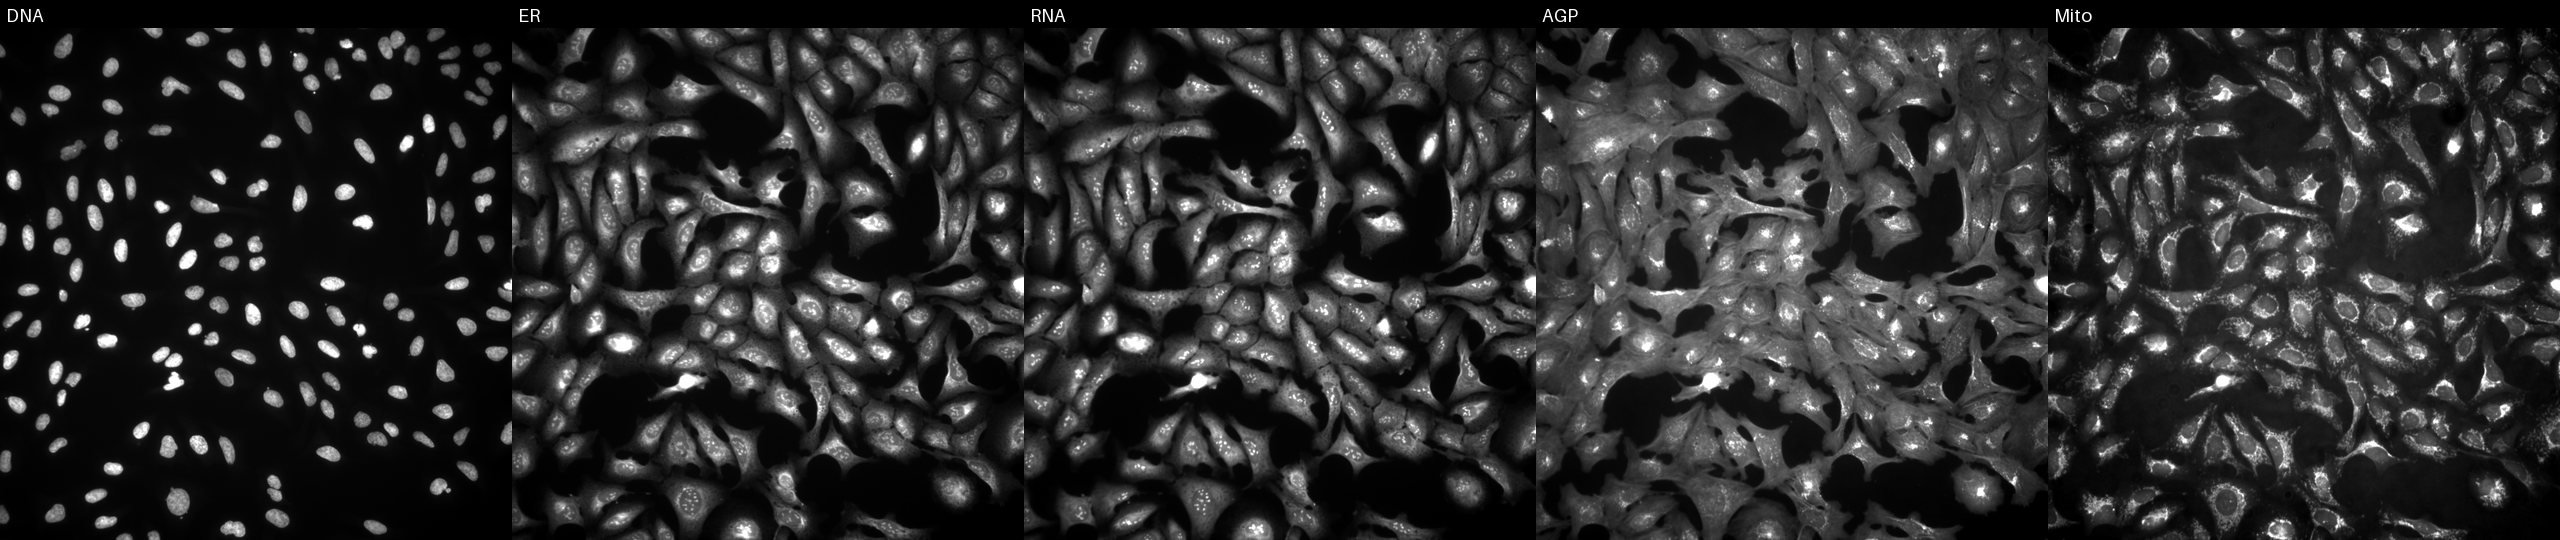
JUMP Cell Painting — ORF plate. U2OS cells overexpressing PAGE4 via ORF transduction (JUMP id JCP2022_902038). Panels show, left to right, Hoechst 33342, concanavalin A, SYTO 14, phalloidin and WGA, MitoTracker.